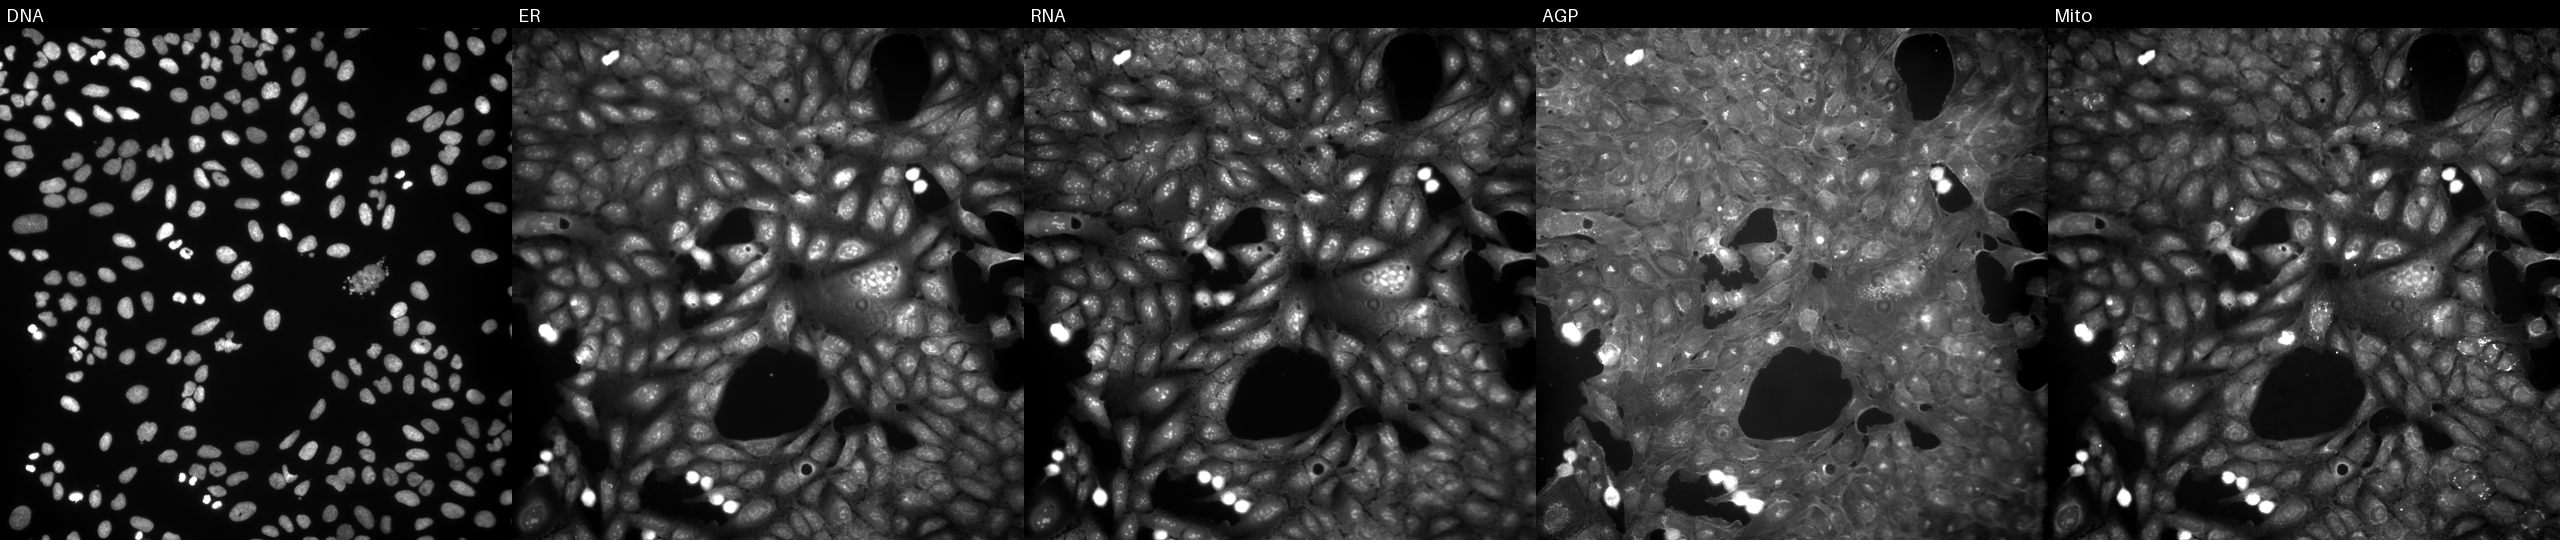
High-content fluorescence microscopy (Cell Painting). Cell line: U2OS. Perturbation: exposed to a small-molecule compound. The five panels, left to right, show DNA (nuclei); ER (endoplasmic reticulum); RNA (nucleoli and cytoplasmic RNA); AGP (actin cytoskeleton, Golgi, and plasma membrane); Mito (mitochondria).